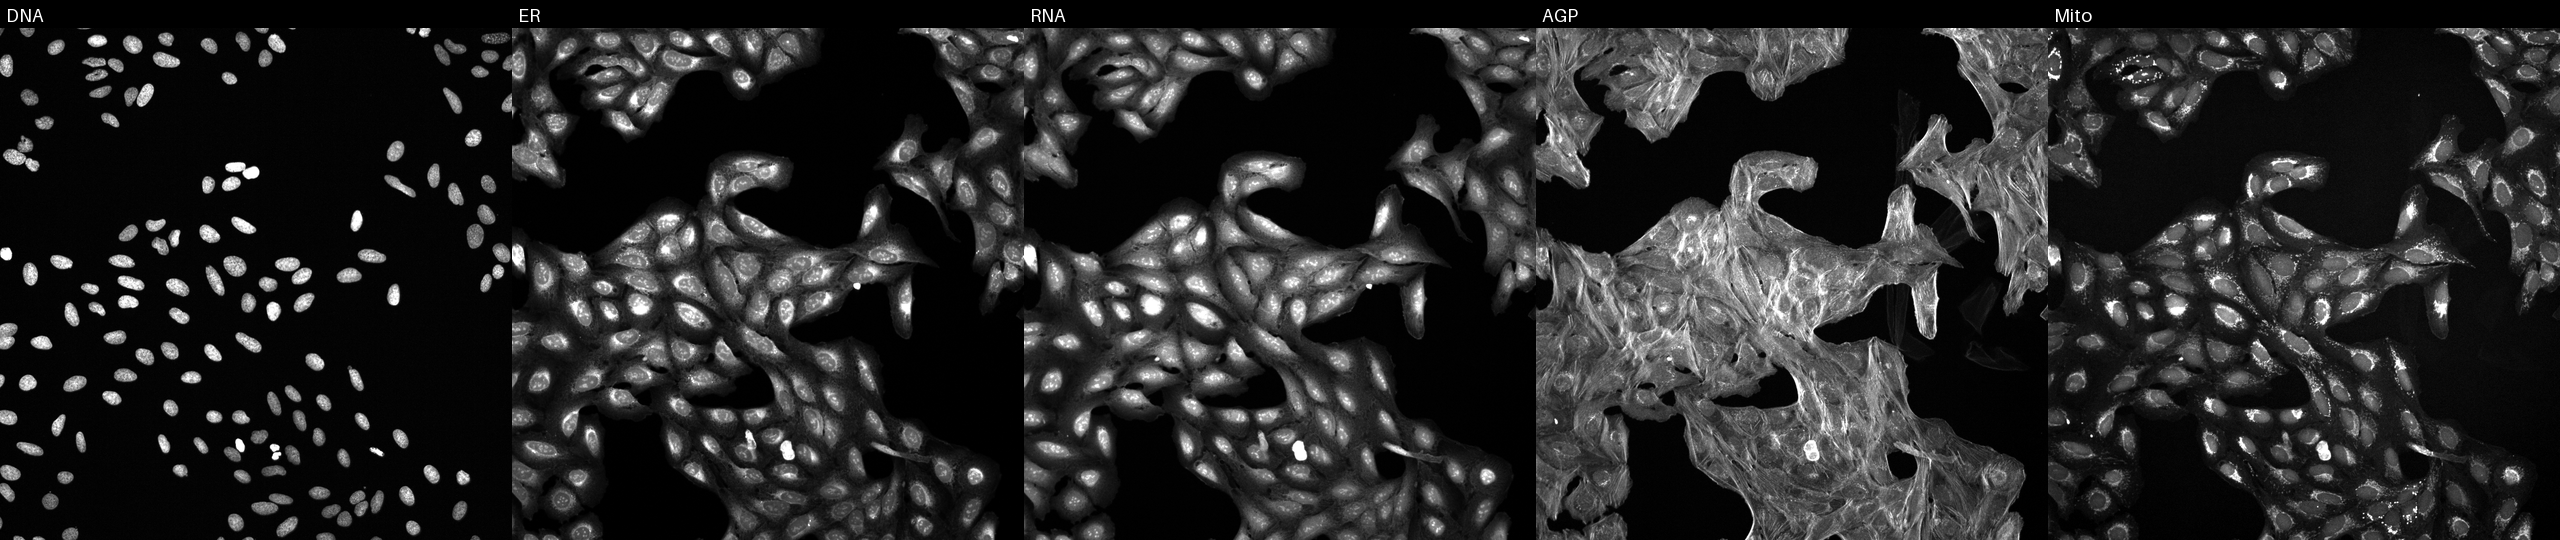
High-content fluorescence microscopy (Cell Painting). Cell line: U2OS. Perturbation: exposed to a small-molecule compound (InChIKey UFJGFNHRMPMALC-UHFFFAOYSA-N). From left to right: DNA, ER, RNA, AGP, and Mito.